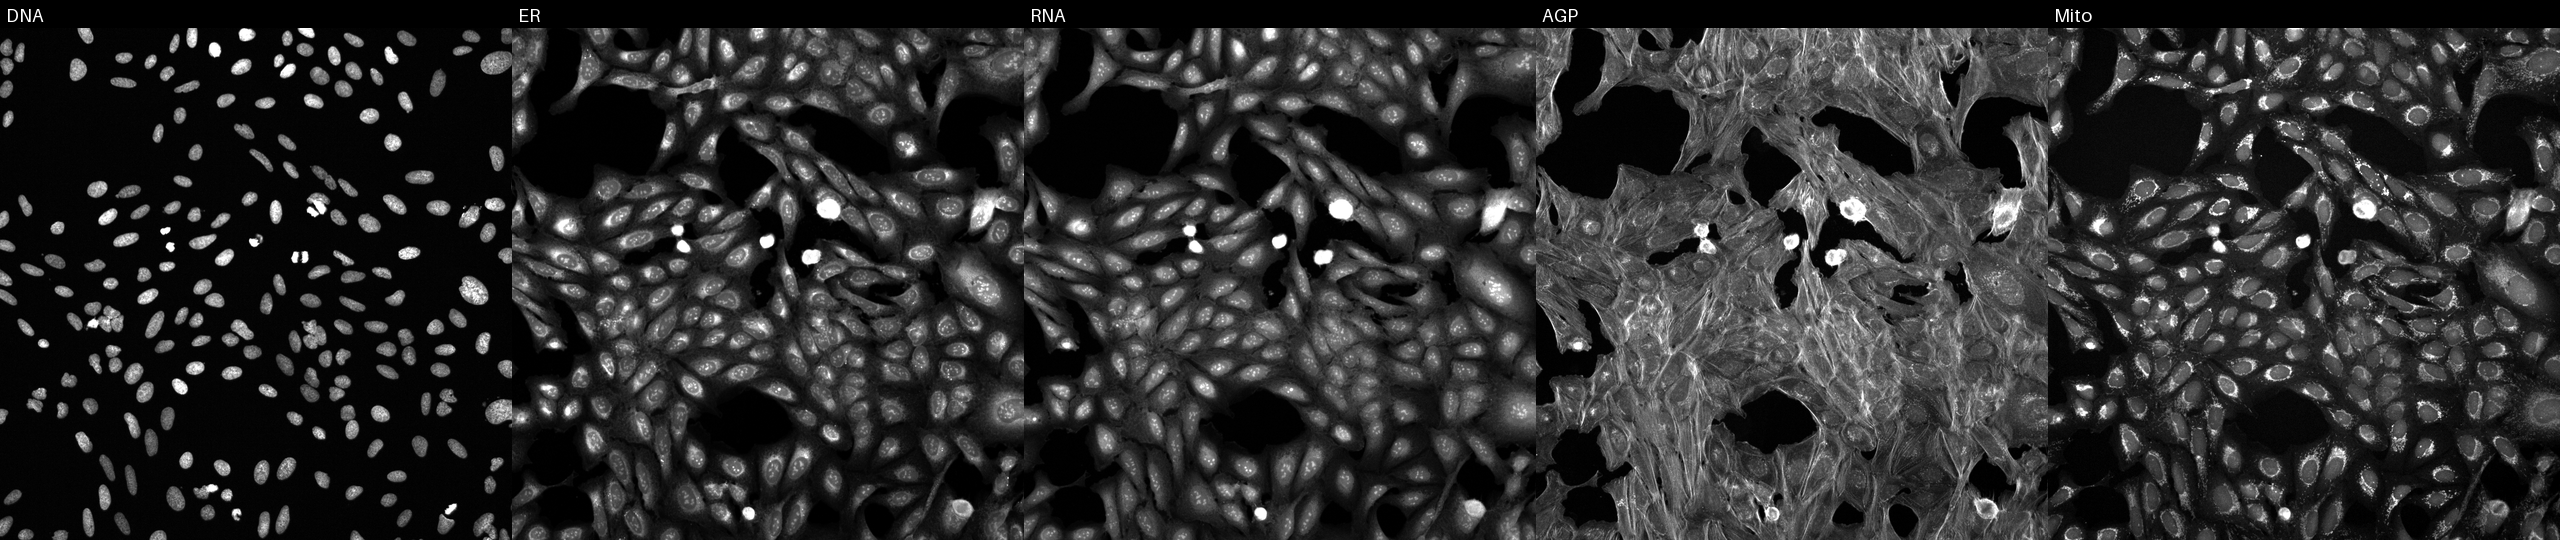
U2OS cells, Cell Painting assay, treated with a small-molecule compound (InChIKey QUGDTMONBLMLLD-UHFFFAOYSA-N) [SMILES: CCOc1nc2c(=N)[nH]cnc2n1CC] (JUMP id JCP2022_075916). Panels show, left to right, DNA, ER, RNA, AGP, and Mito. Each panel is percentile-stretched 16-bit fluorescence. Source 6, plate 110000293093, well P17.